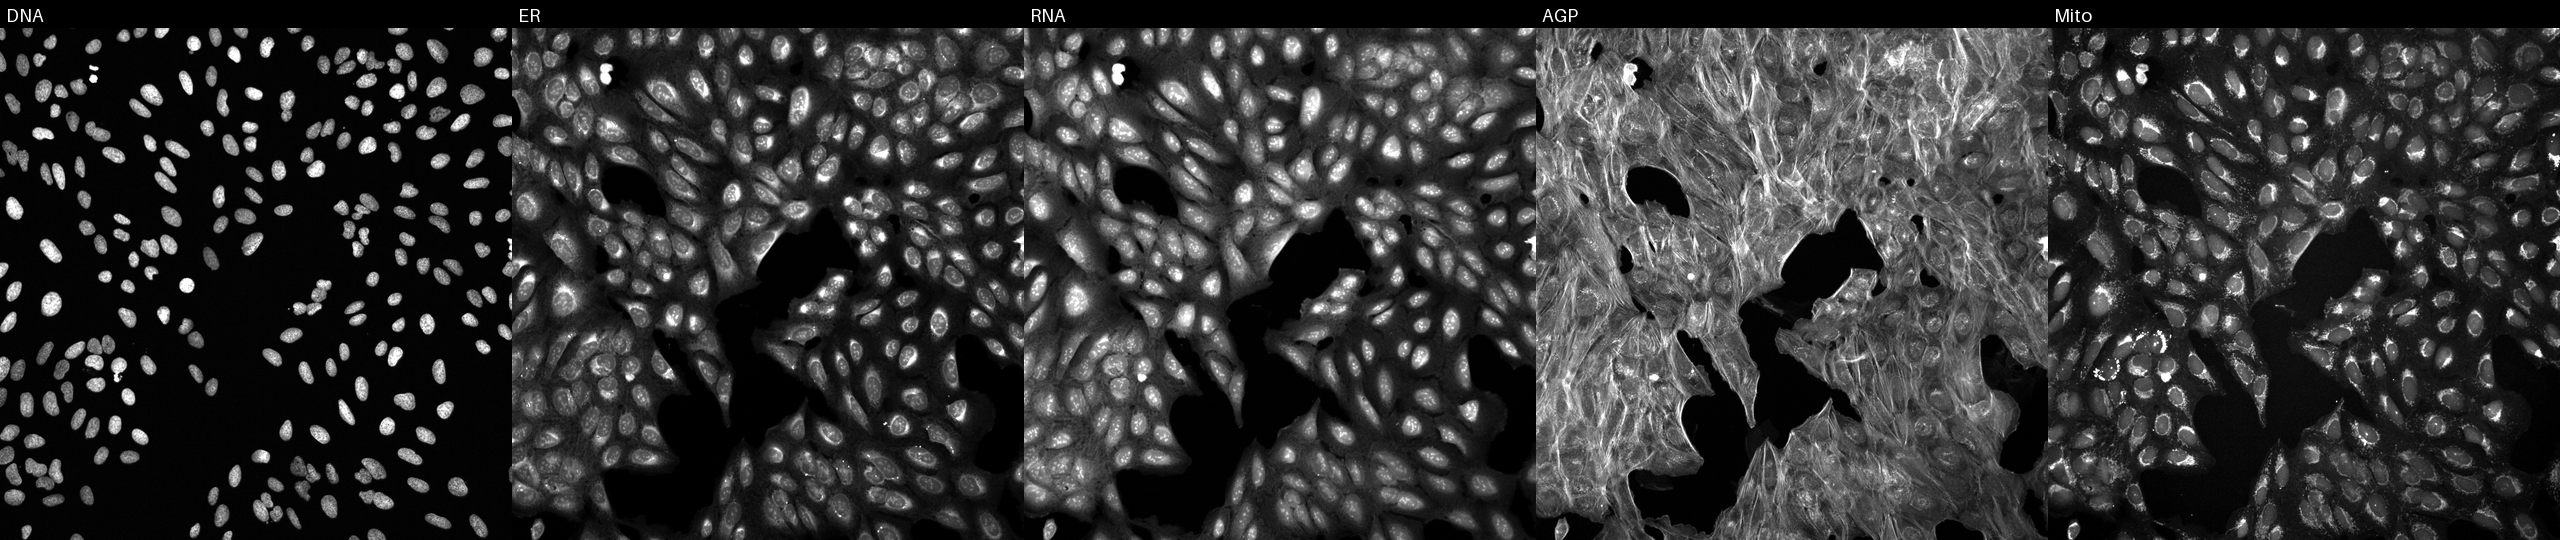
High-content fluorescence microscopy (Cell Painting). Cell line: U2OS. Perturbation: treated with a small-molecule compound (InChIKey IFPXNKZWNUSJPO-UHFFFAOYSA-N) [SMILES: Cn1ccnc1C(NS(=O)(=O)c1ccc(Cl)s1)c1ccccc1F]. From left to right: DNA, ER, RNA, AGP, and Mito. Source 6, plate 110000293083, well F21.